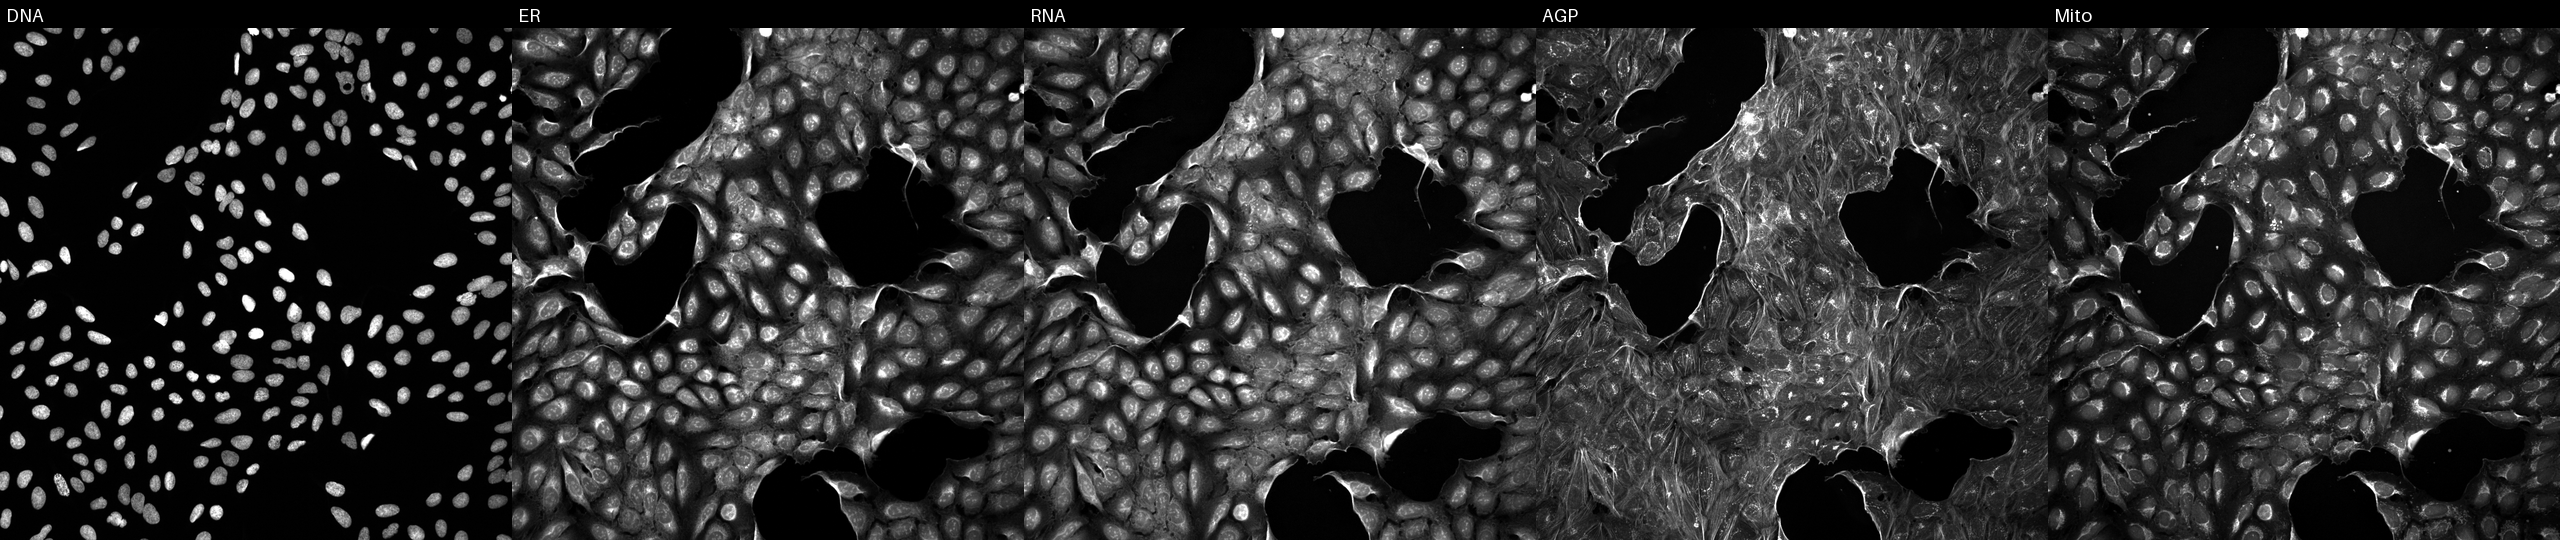
This image strip shows the five Cell Painting channels for a single field of U2OS cells treated with DMSO vehicle only (negative control) (JUMP id JCP2022_033924). The five panels, left to right, show Hoechst 33342, concanavalin A, SYTO 14, phalloidin and WGA, MitoTracker.